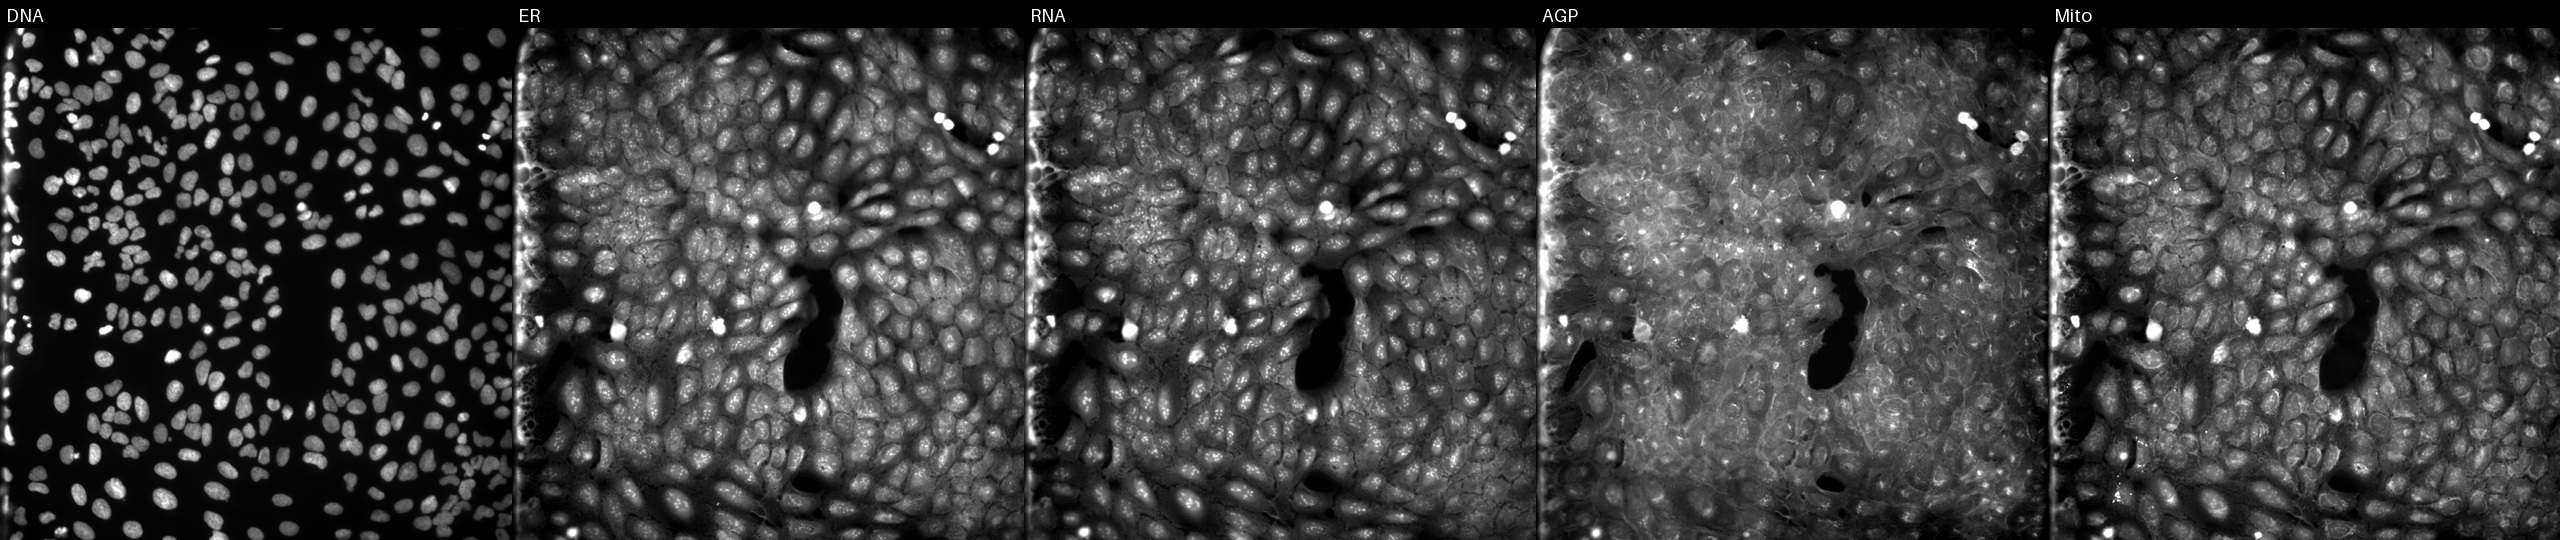
JUMP Cell Painting — COMPOUND plate. U2OS cells perturbed with a small-molecule compound (InChIKey JVJKKOMCHYRLNY-UHFFFAOYSA-N) (JUMP id JCP2022_042381). The five panels, left to right, show DNA, ER, RNA, AGP, and Mito.